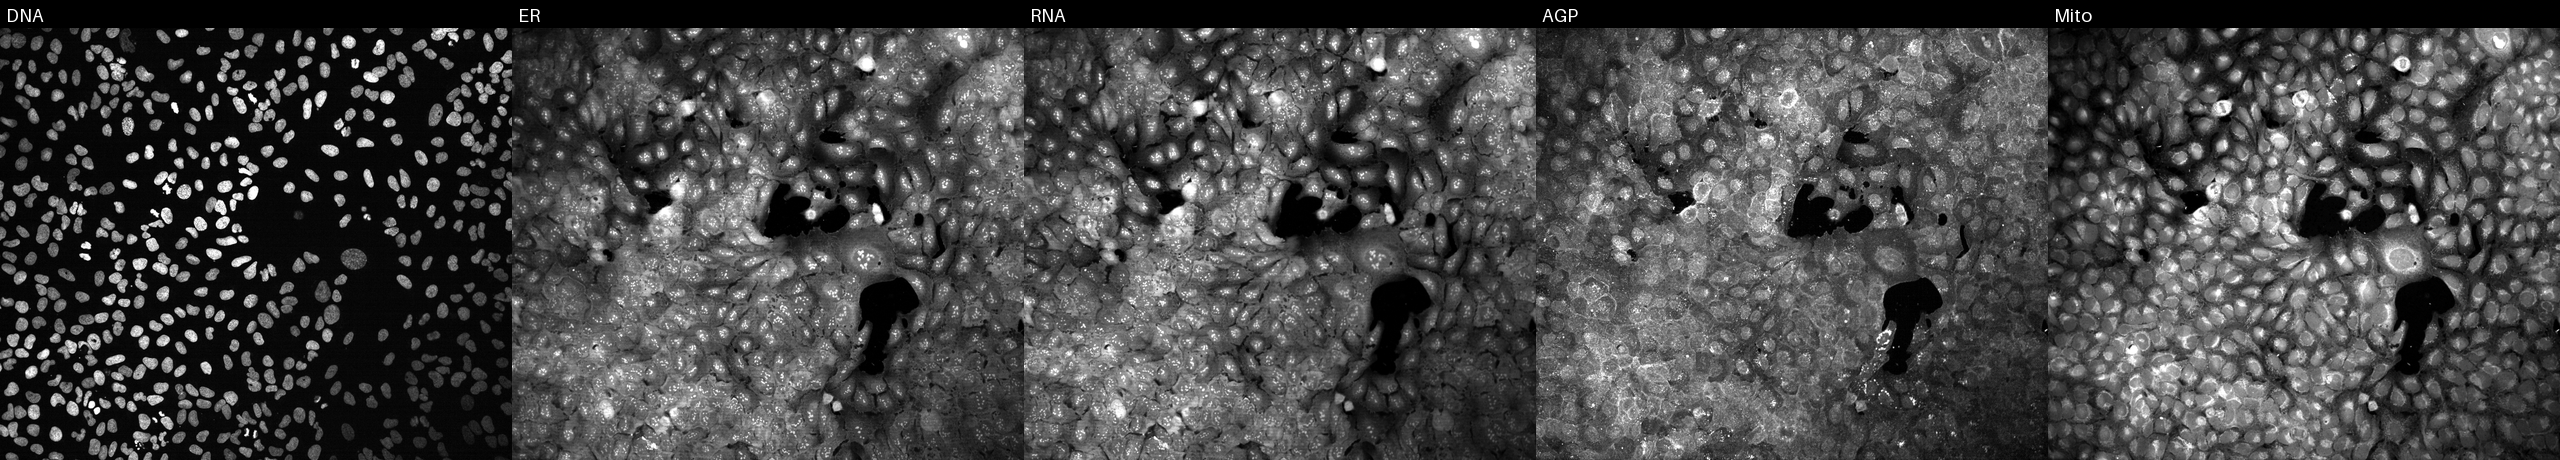
High-content fluorescence microscopy (Cell Painting). Cell line: U2OS. Perturbation: CRISPR-edited to disrupt SIRT3. From left to right: DNA, ER, RNA, AGP, and Mito. Source 13, plate CP-CC9-R1-02, well M18.